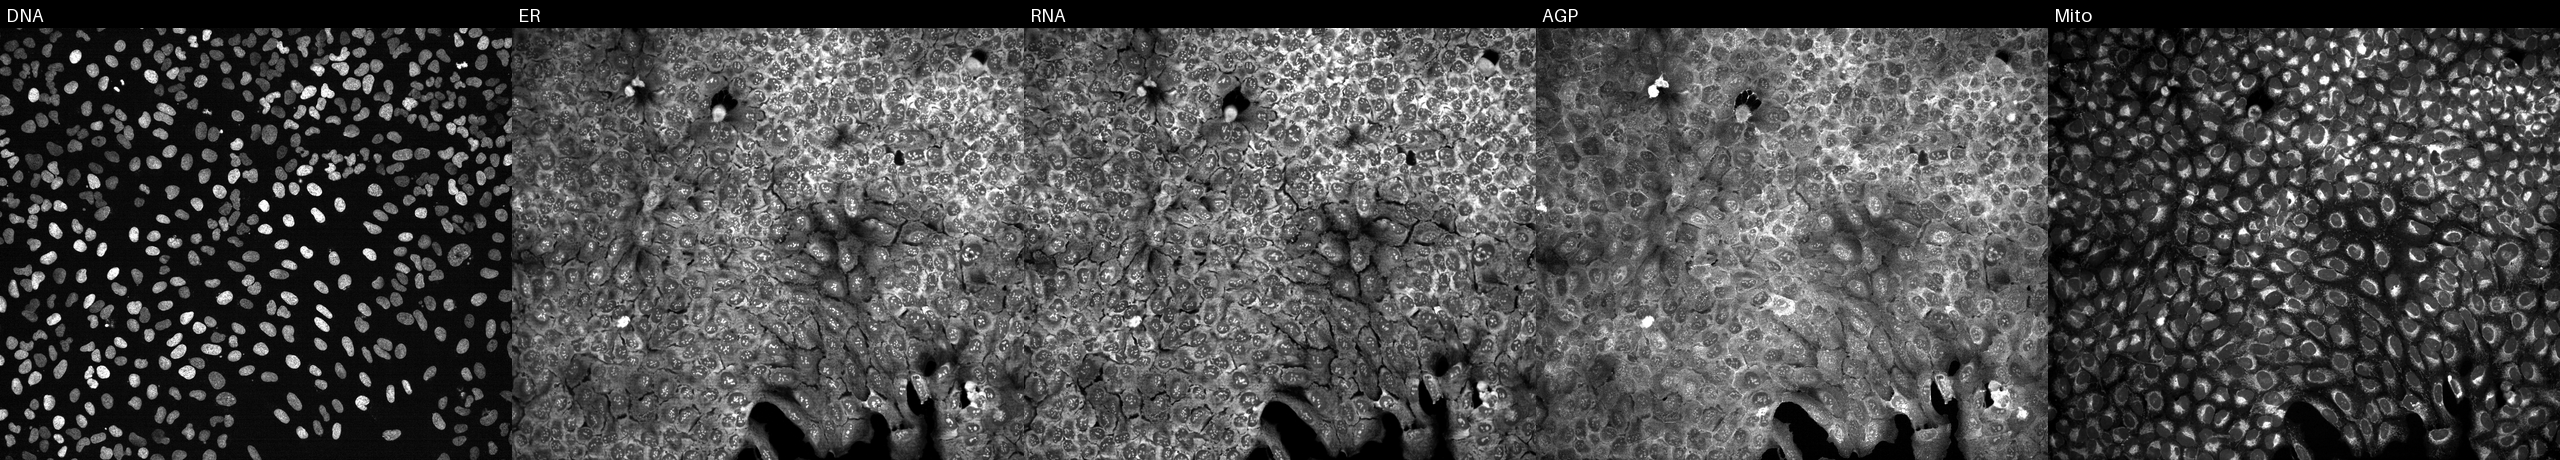
Five-channel Cell Painting image of U2OS cells with GDF10 knocked out by CRISPR. From left to right: DNA, ER, RNA, AGP, and Mito.